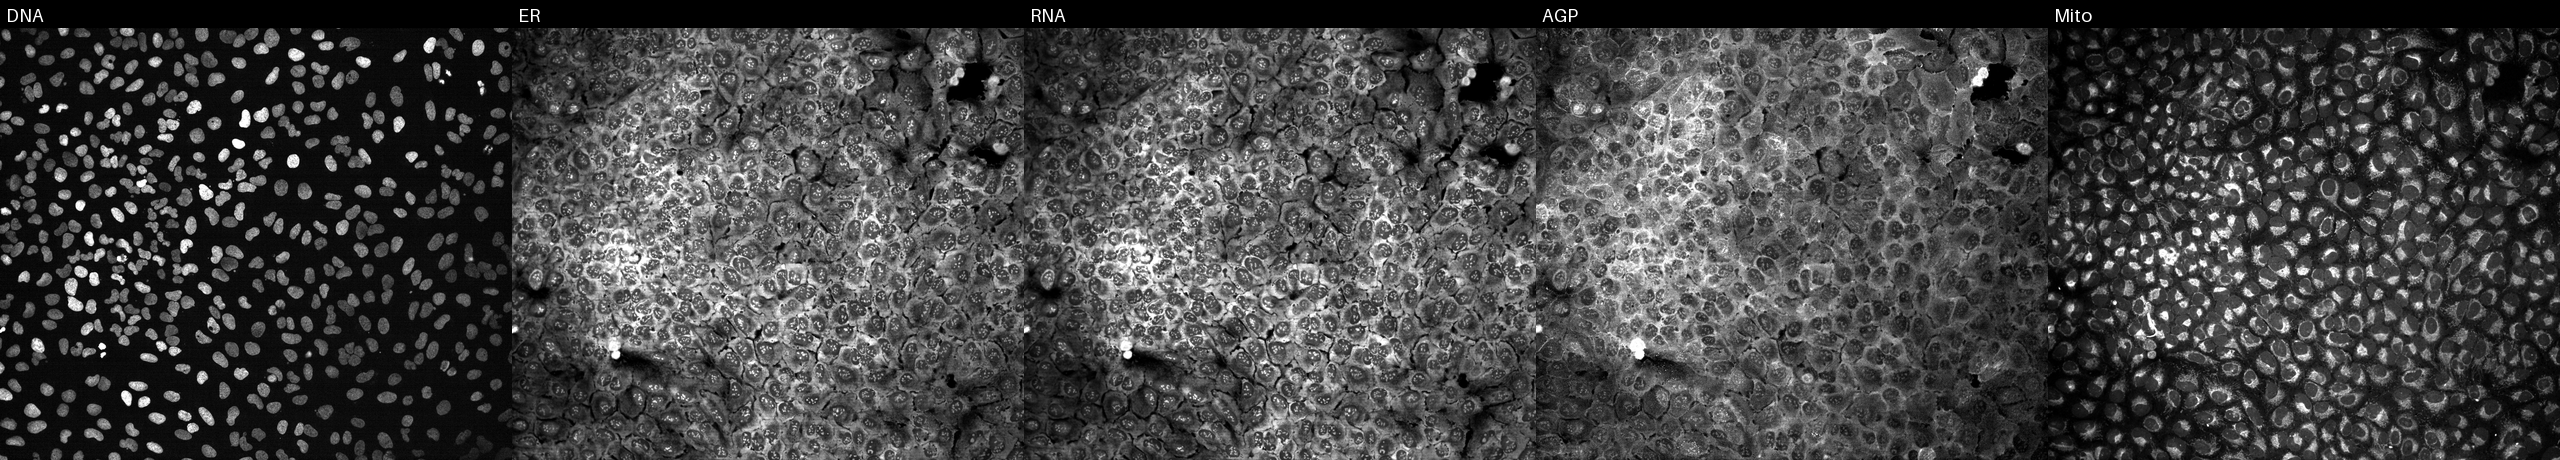
U2OS cells, Cell Painting assay, following CRISPR knockout of OLR1 (JUMP id JCP2022_804790). Channels (left→right): Hoechst 33342, concanavalin A, SYTO 14, phalloidin and WGA, MitoTracker. Each panel is percentile-stretched 16-bit fluorescence.